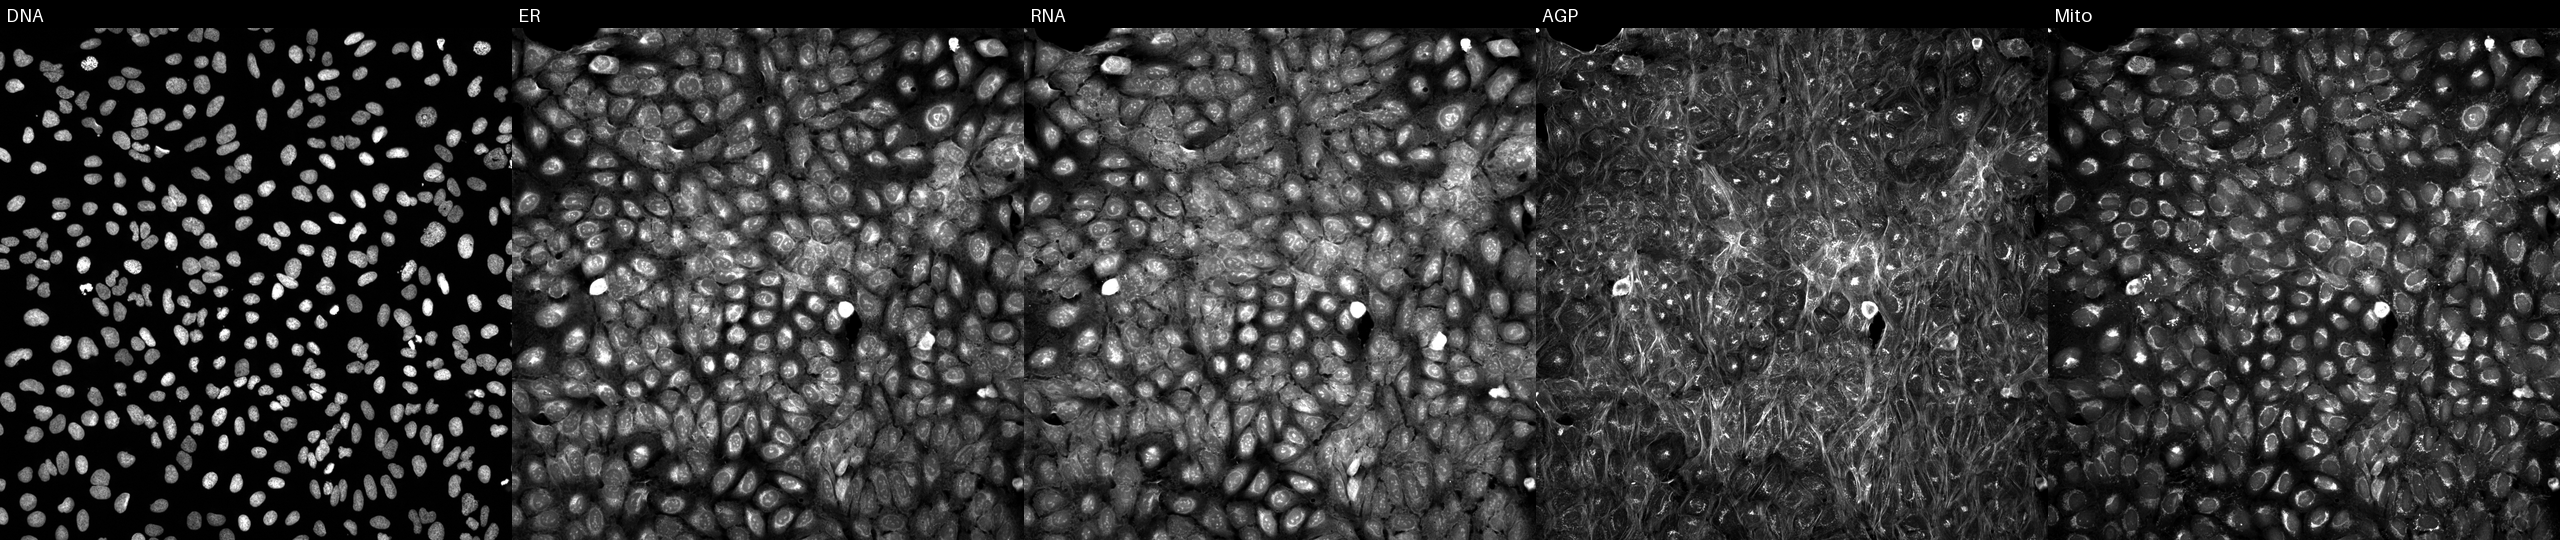
JUMP Cell Painting — TARGET2 plate. U2OS cells treated with a small-molecule compound (InChIKey MFDFERRIHVXMIY-UHFFFAOYSA-N) [SMILES: CCN(CC)CCOC(=O)c1ccc(N)cc1] (JUMP id JCP2022_053734). Panels show, left to right, Hoechst 33342, concanavalin A, SYTO 14, phalloidin and WGA, MitoTracker.